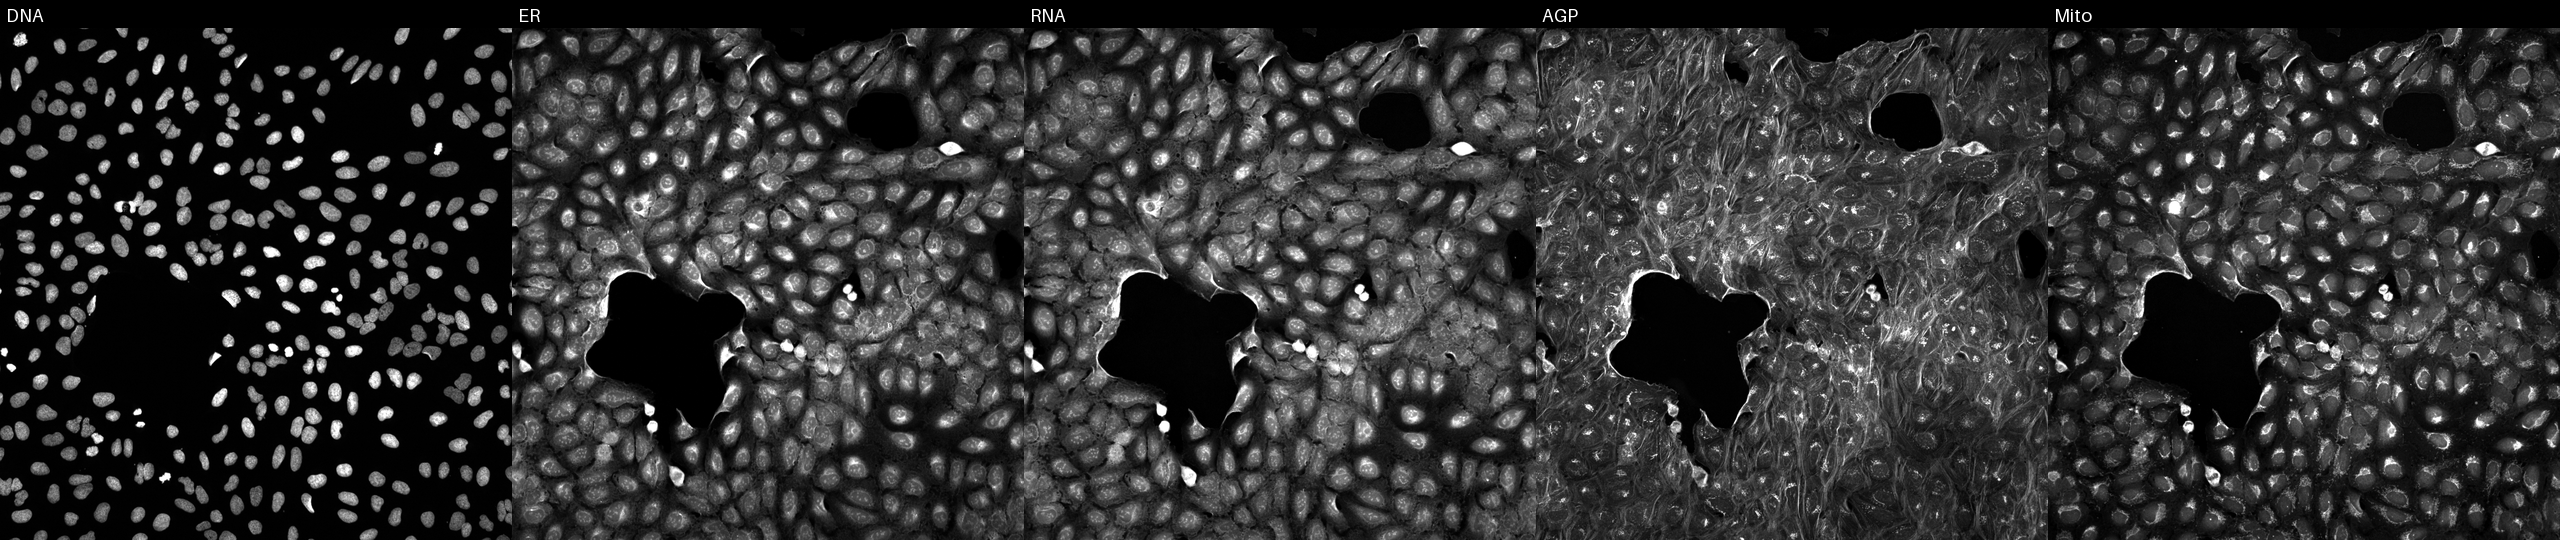
High-content fluorescence microscopy (Cell Painting). Cell line: U2OS. Perturbation: exposed to a small-molecule compound. The five panels, left to right, show Hoechst 33342, concanavalin A, SYTO 14, phalloidin and WGA, MitoTracker.